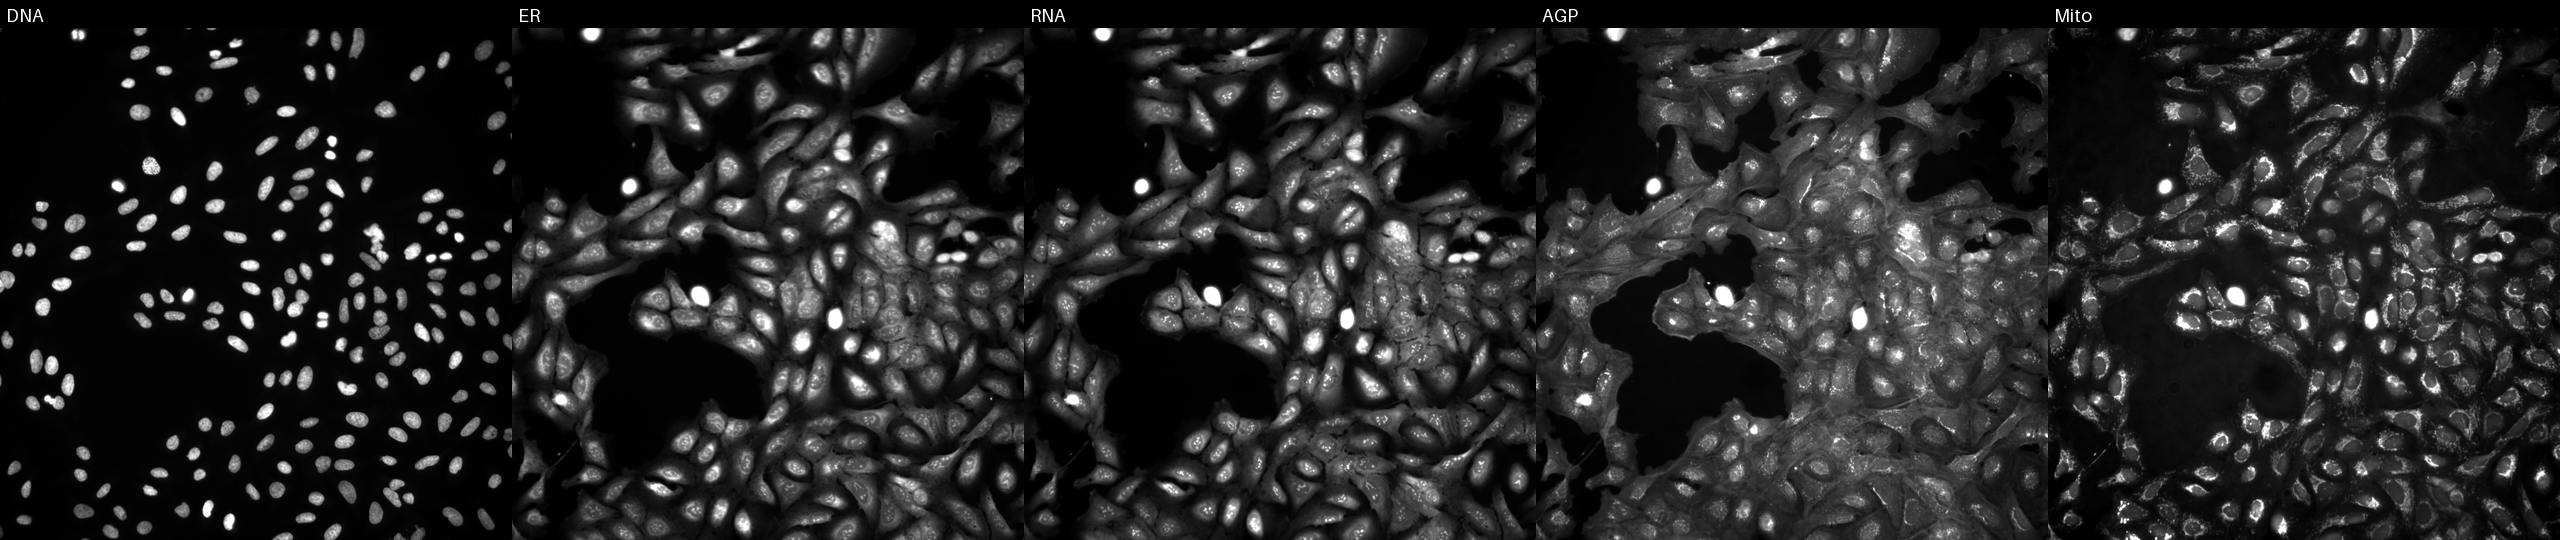
U2OS cells, Cell Painting assay, untreated (empty-well control) (JUMP id JCP2022_999999). Panels show, left to right, Hoechst 33342, concanavalin A, SYTO 14, phalloidin and WGA, MitoTracker. Each panel is percentile-stretched 16-bit fluorescence. Source 4, plate BR00124793, well C09.